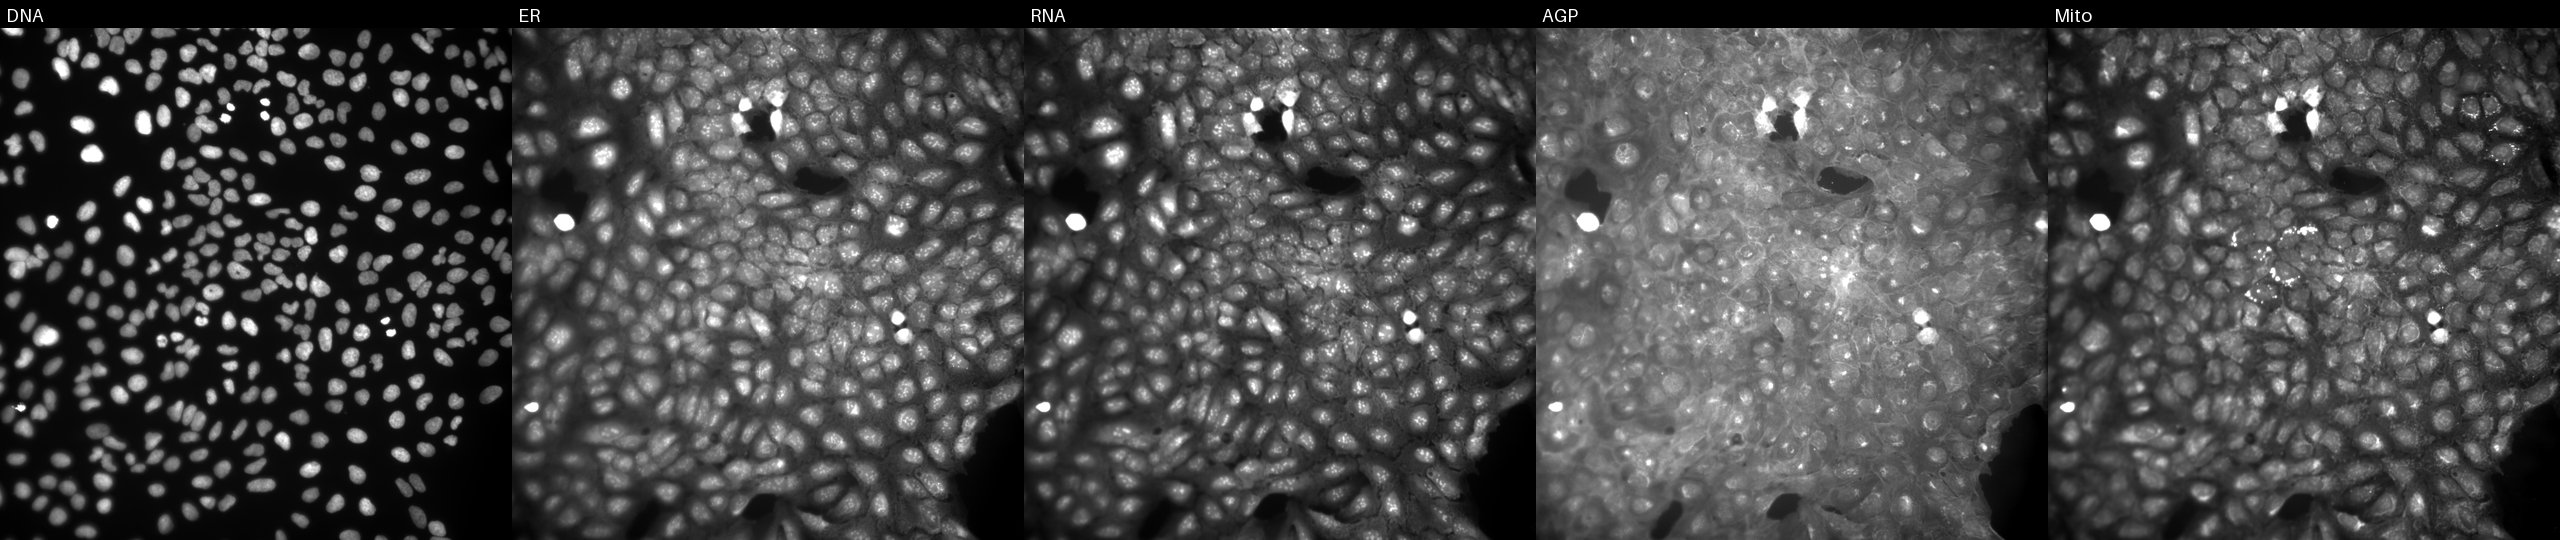
JUMP Cell Painting — COMPOUND plate. U2OS cells perturbed with a small-molecule compound (InChIKey PYGCXWXIHFGLGK-UHFFFAOYSA-N). From left to right: Hoechst 33342, concanavalin A, SYTO 14, phalloidin and WGA, MitoTracker.